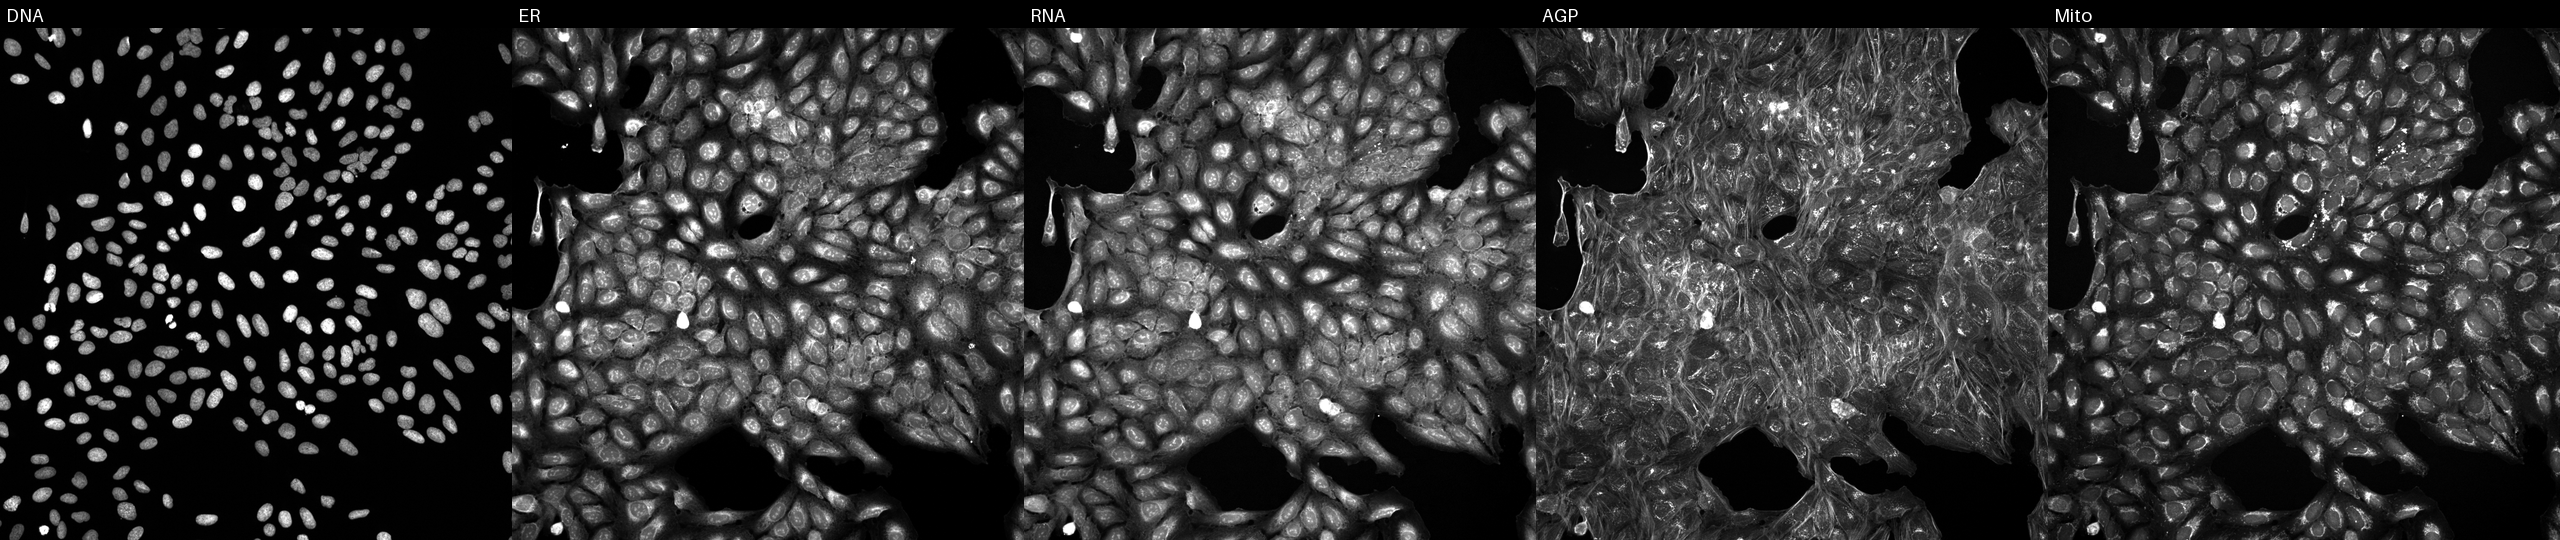
This image strip shows the five Cell Painting channels for a single field of U2OS cells perturbed with a small-molecule compound (JUMP id JCP2022_115049). Panels show, left to right, DNA, ER, RNA, AGP, and Mito.